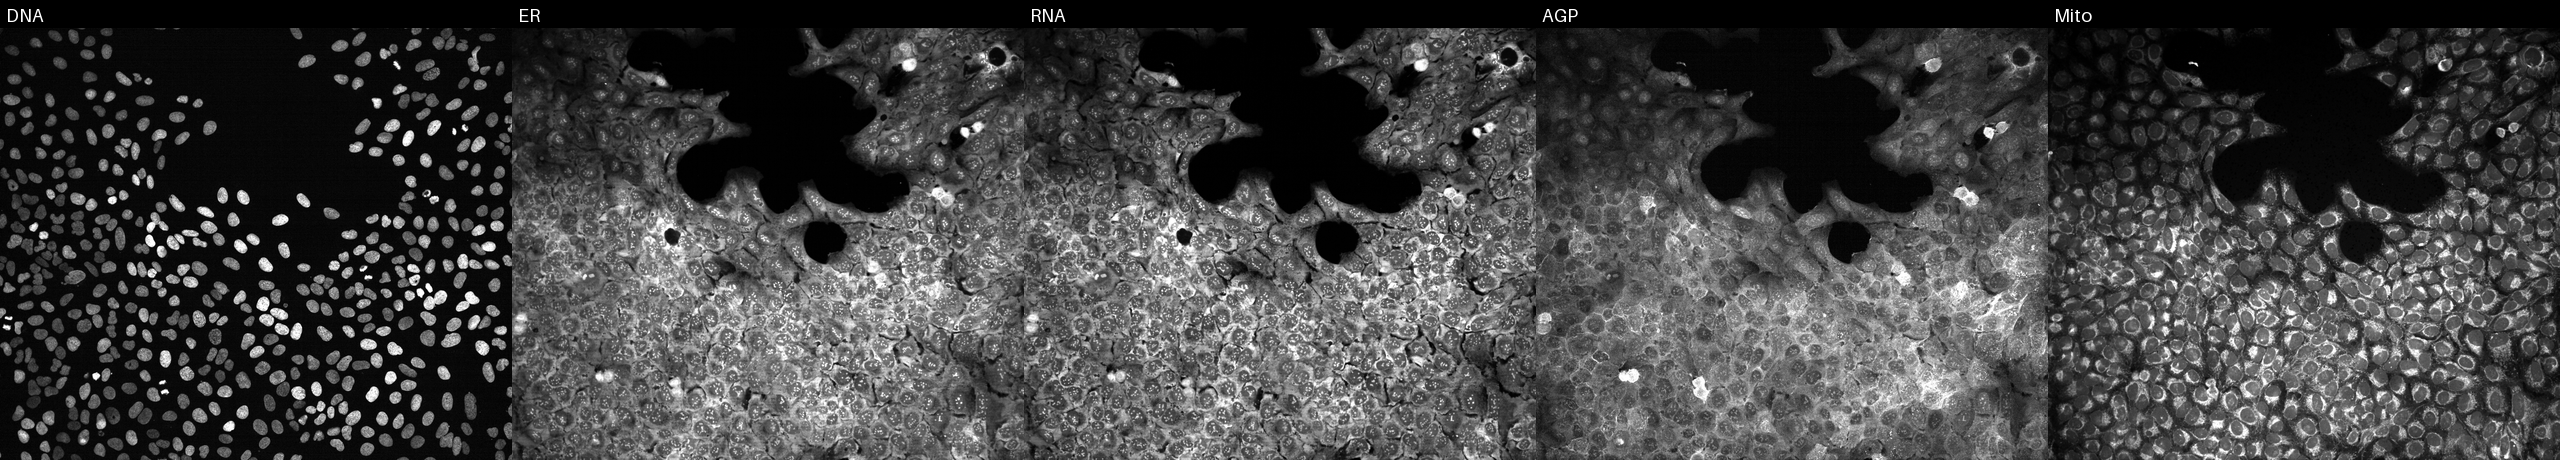
High-content fluorescence microscopy (Cell Painting). Cell line: U2OS. Perturbation: exposed to the positive-control compound dexamethasone. Panels show, left to right, DNA (nuclei); ER (endoplasmic reticulum); RNA (nucleoli and cytoplasmic RNA); AGP (actin cytoskeleton, Golgi, and plasma membrane); Mito (mitochondria).